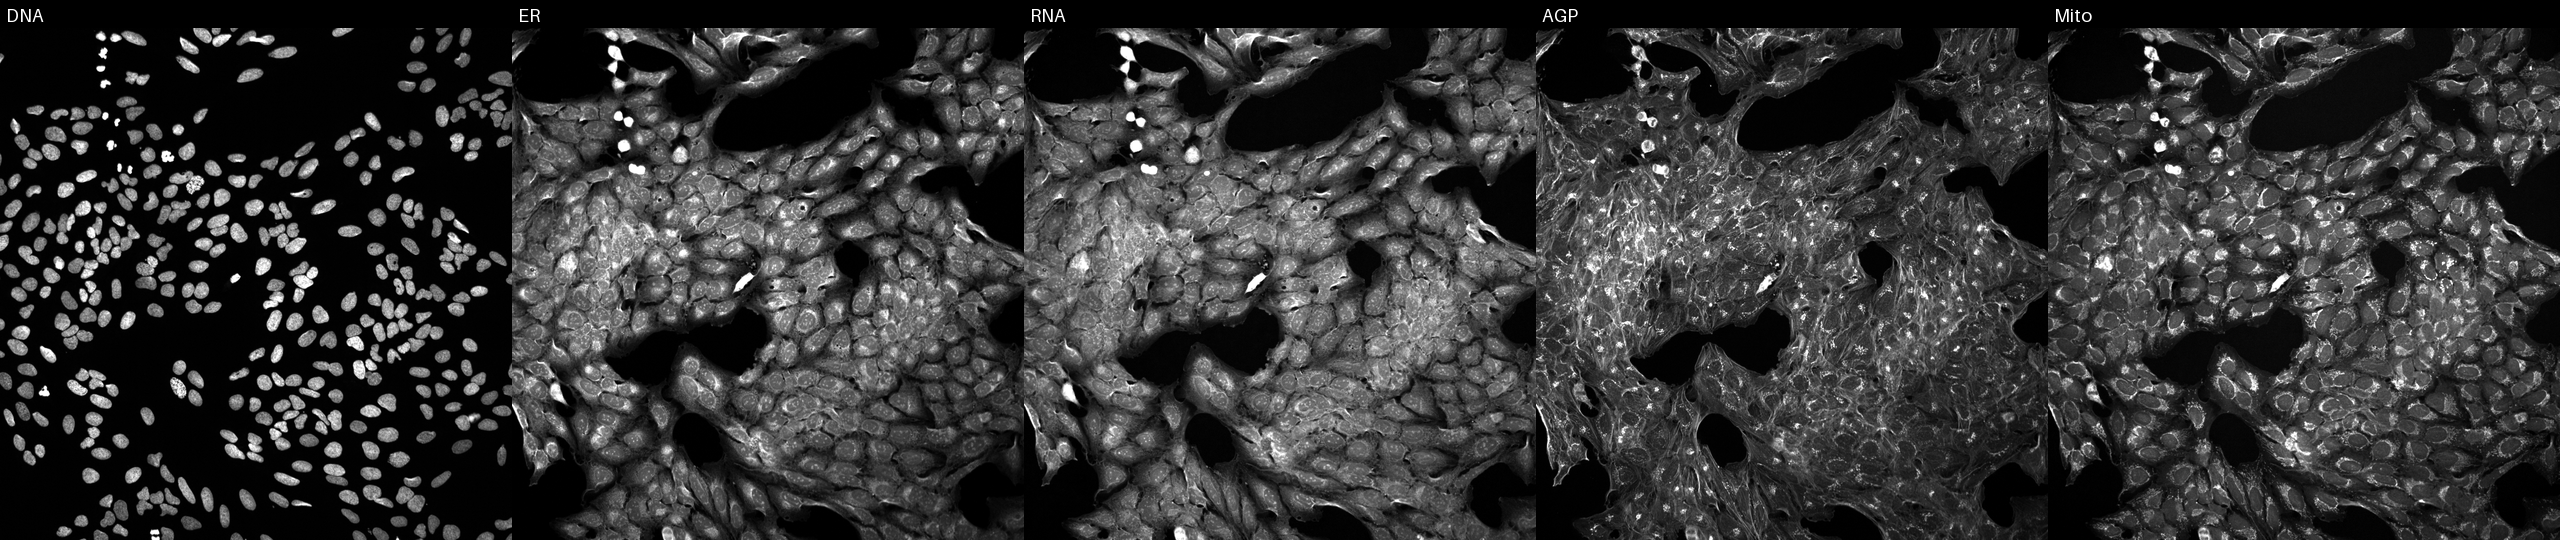
U2OS cells, Cell Painting assay, perturbed with a small-molecule compound. From left to right: DNA (nuclei); ER (endoplasmic reticulum); RNA (nucleoli and cytoplasmic RNA); AGP (actin cytoskeleton, Golgi, and plasma membrane); Mito (mitochondria). Each panel is percentile-stretched 16-bit fluorescence.